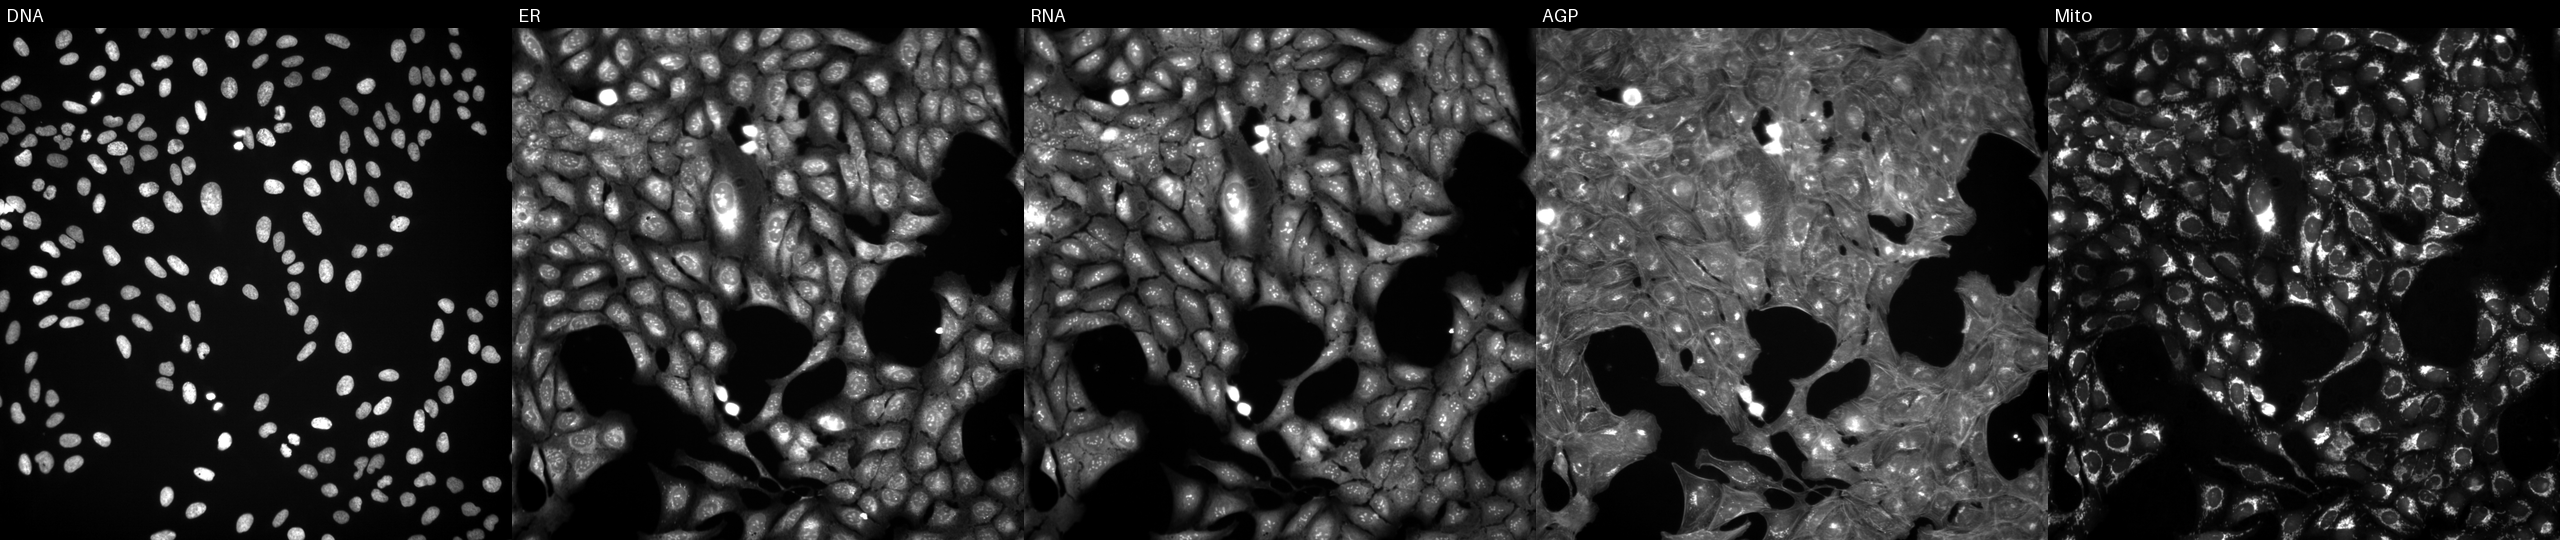
U2OS cells, Cell Painting assay, exposed to DMSO alone as a negative control. Channels (left→right): DNA, ER, RNA, AGP, and Mito. Each panel is percentile-stretched 16-bit fluorescence. Source 3, plate JCPQC051, well I20.